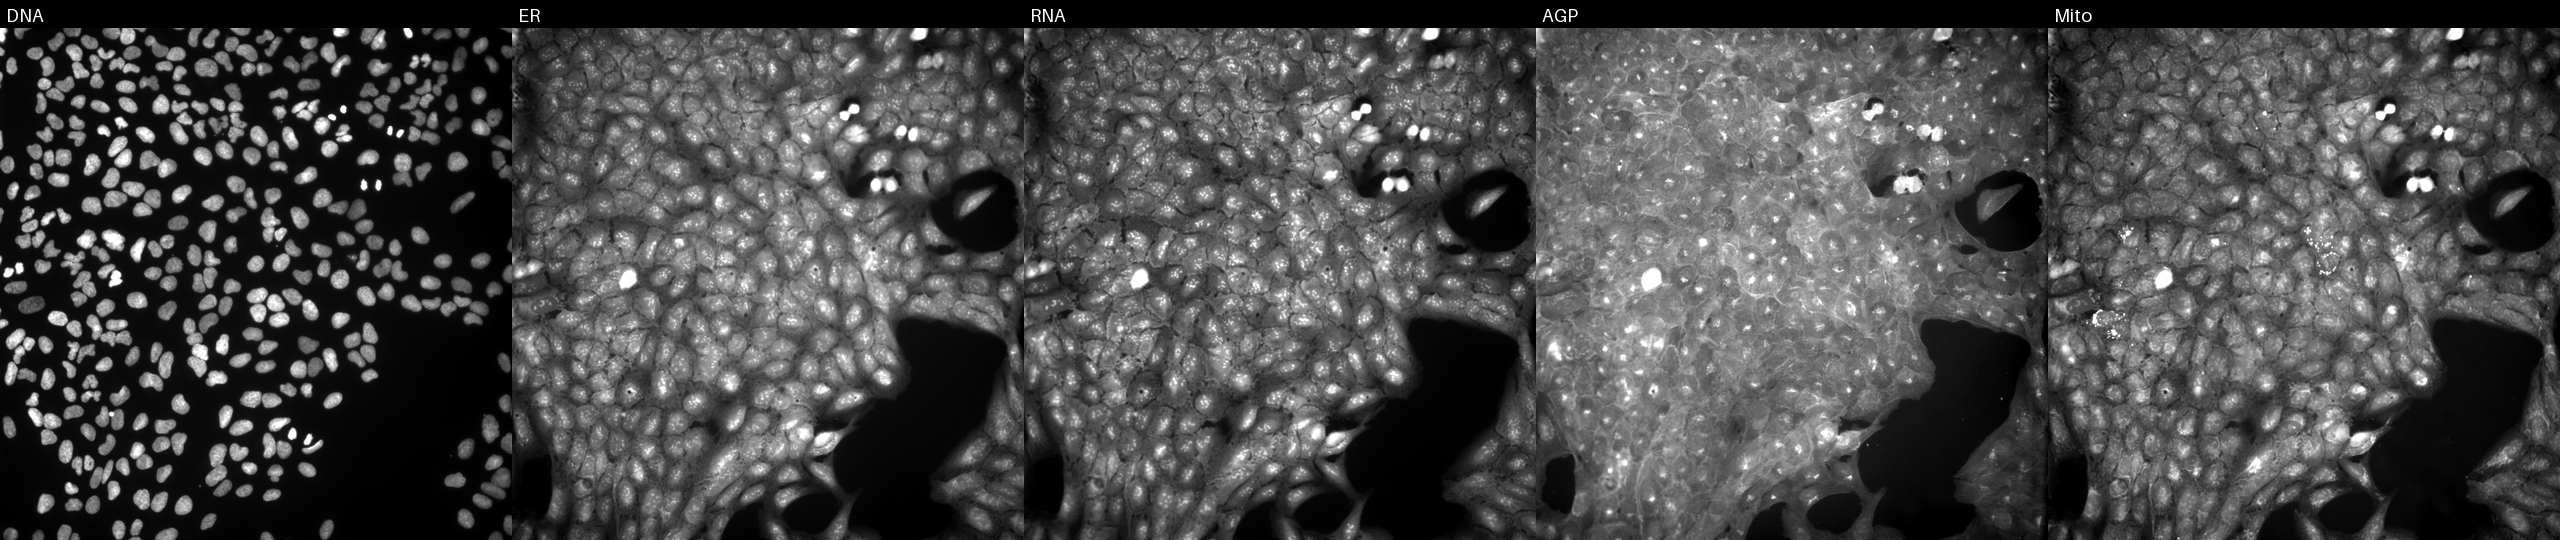
JUMP Cell Painting — COMPOUND plate. U2OS cells treated with a small-molecule compound (JUMP id JCP2022_010016). The five panels, left to right, show DNA (nuclei); ER (endoplasmic reticulum); RNA (nucleoli and cytoplasmic RNA); AGP (actin cytoskeleton, Golgi, and plasma membrane); Mito (mitochondria).